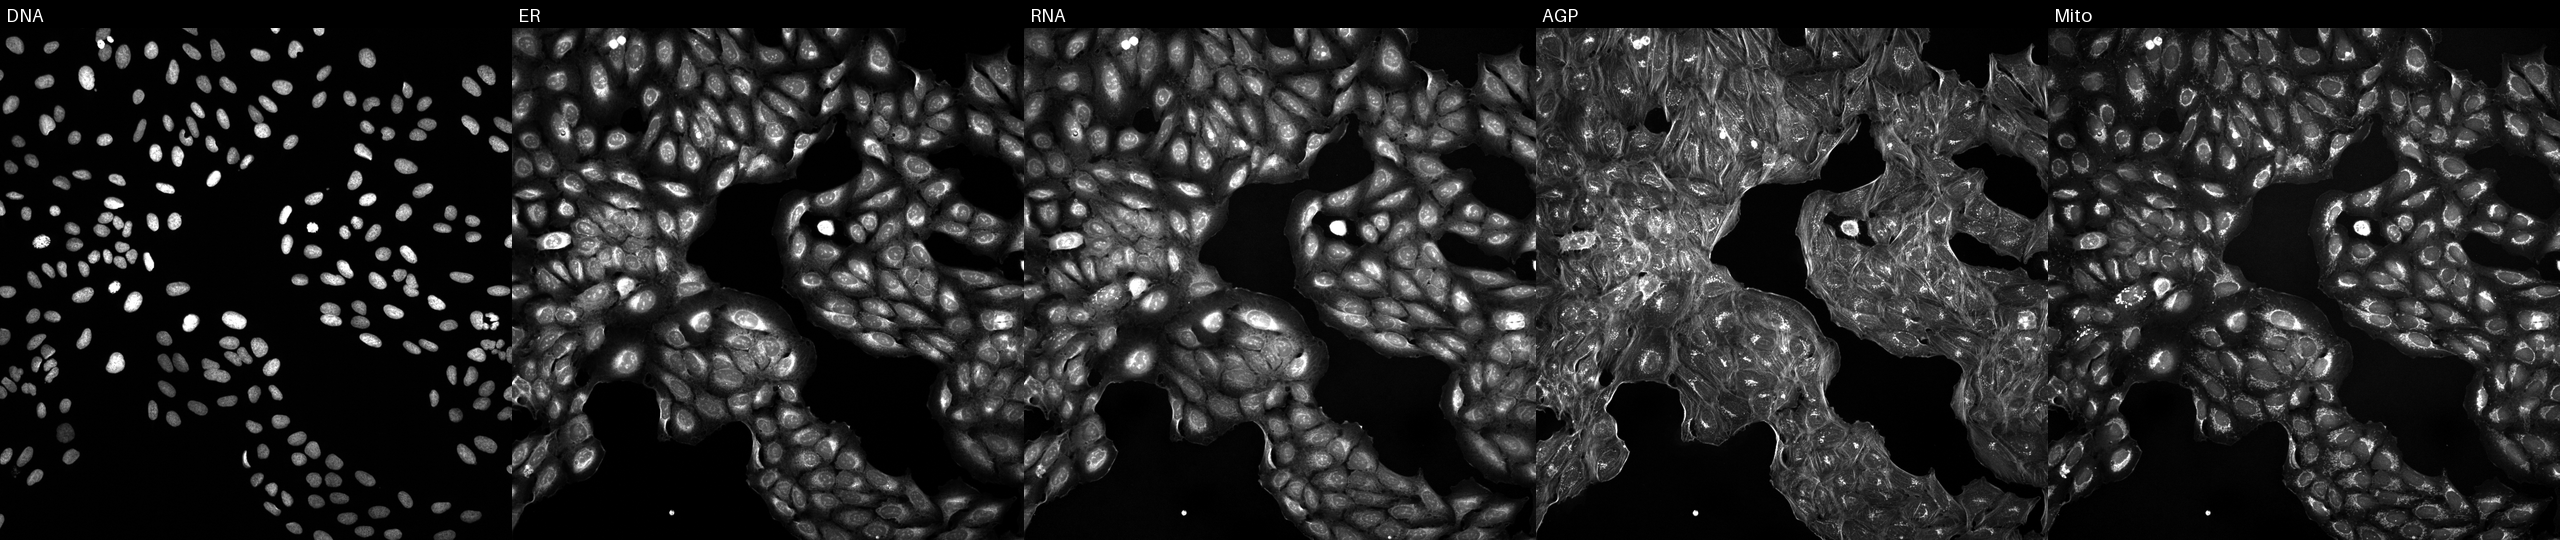
Five-channel Cell Painting image of U2OS cells perturbed with a small-molecule compound (JUMP id JCP2022_013856). Panels show, left to right, Hoechst 33342, concanavalin A, SYTO 14, phalloidin and WGA, MitoTracker.